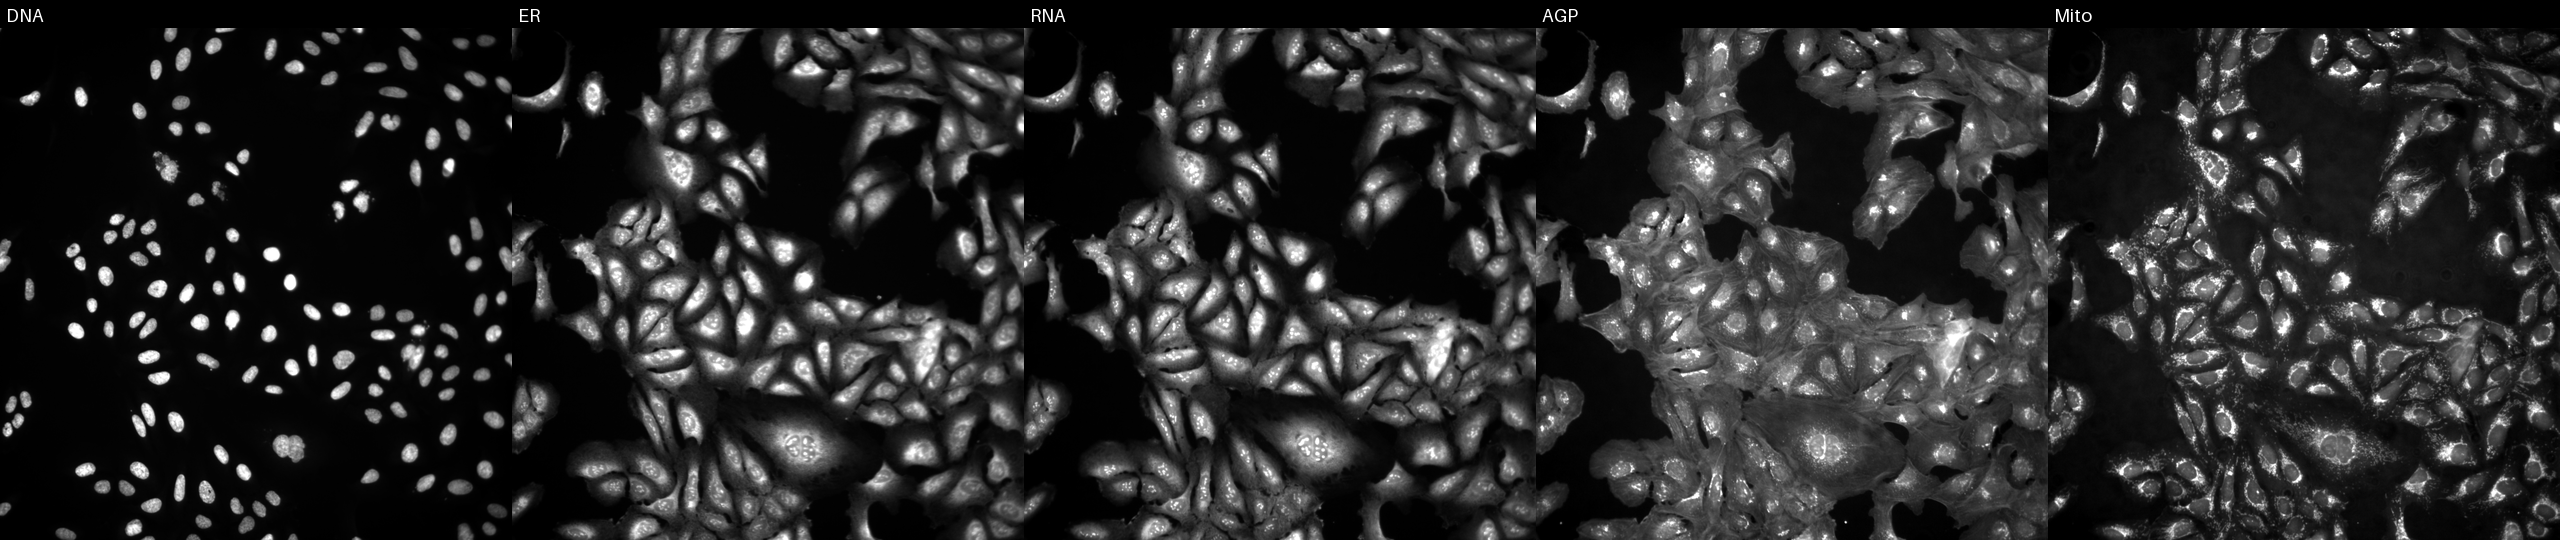
From left to right: Hoechst 33342, concanavalin A, SYTO 14, phalloidin and WGA, MitoTracker. U2OS osteosarcoma cells untreated (empty-well control) (JUMP id JCP2022_999999). Cell Painting assay, JUMP-CP dataset. Source 4, plate BR00124793, well K21.